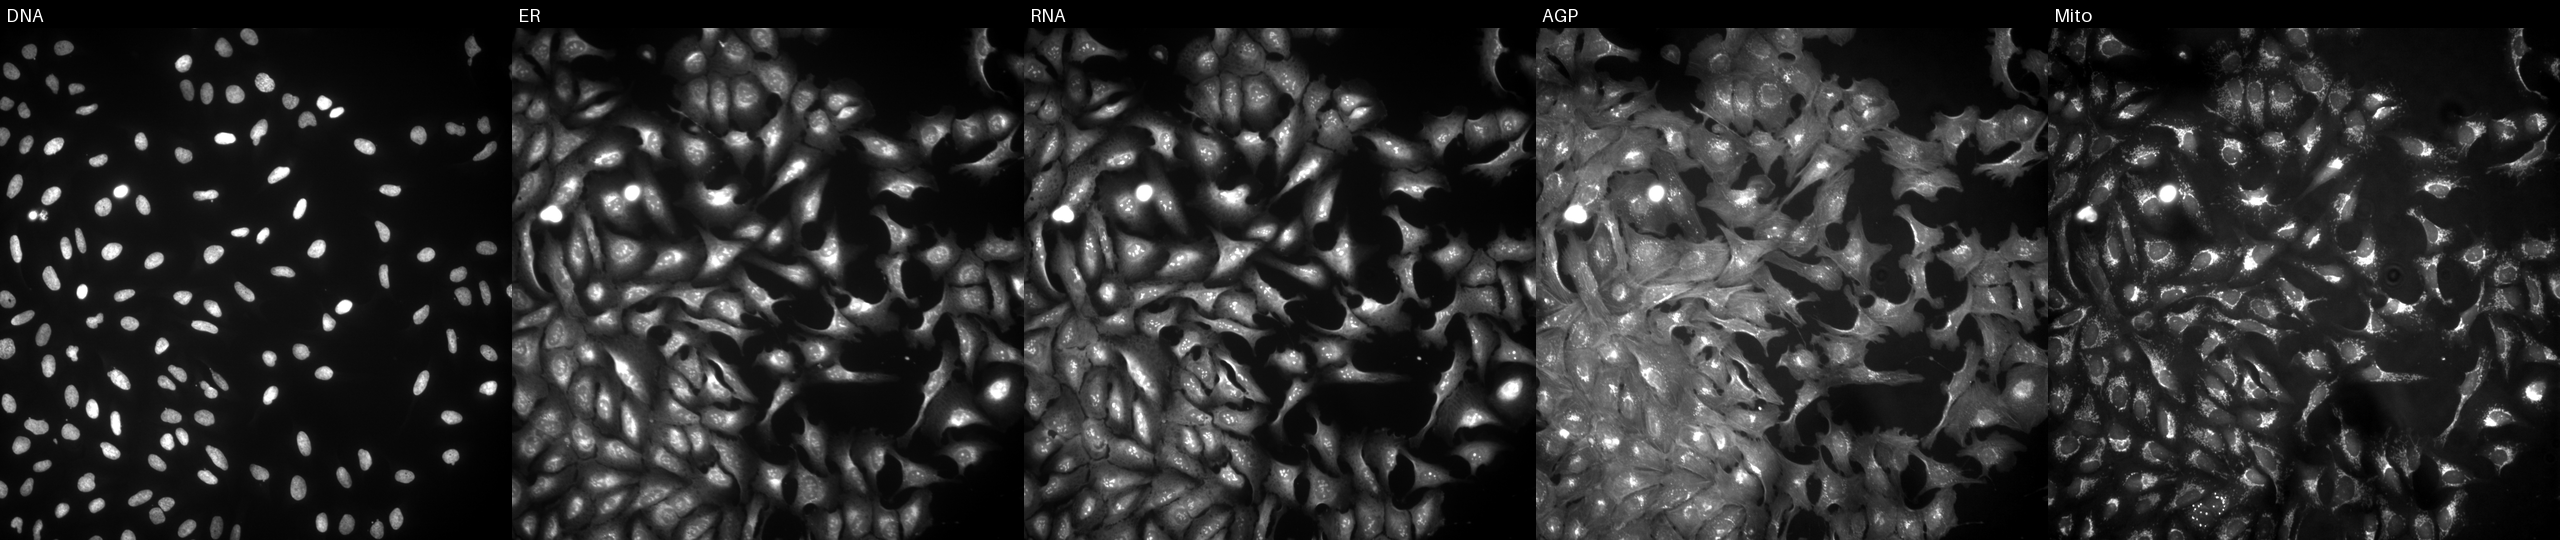
JUMP Cell Painting — ORF plate. U2OS cells with CCT8L2 overexpressed (ORF) (JUMP id JCP2022_915066). The five panels, left to right, show Hoechst 33342, concanavalin A, SYTO 14, phalloidin and WGA, MitoTracker.